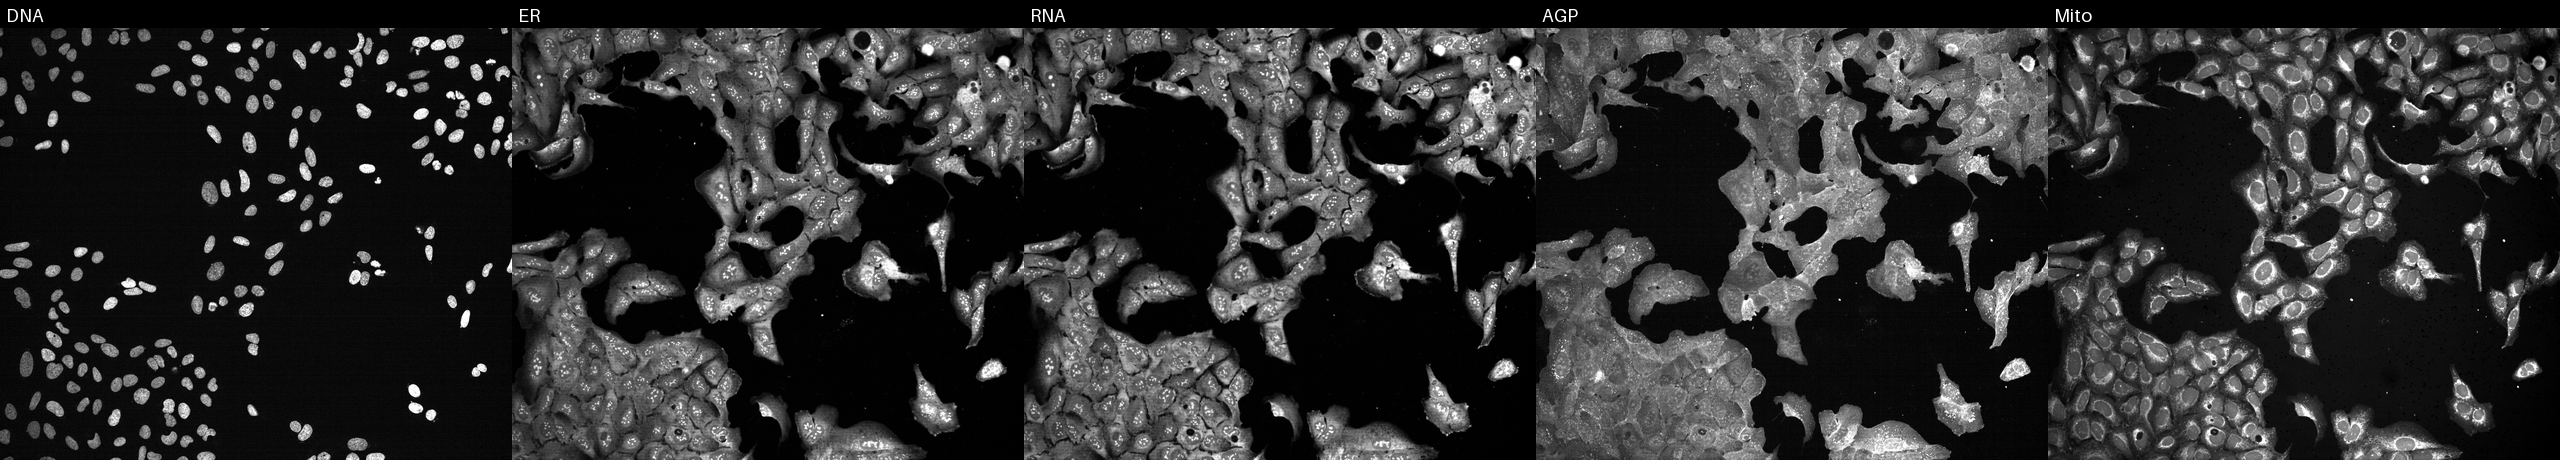
Channels (left→right): Hoechst 33342, concanavalin A, SYTO 14, phalloidin and WGA, MitoTracker. U2OS osteosarcoma cells CRISPR-edited to disrupt OVCA2 (JUMP id JCP2022_804835). Cell Painting assay, JUMP-CP dataset.